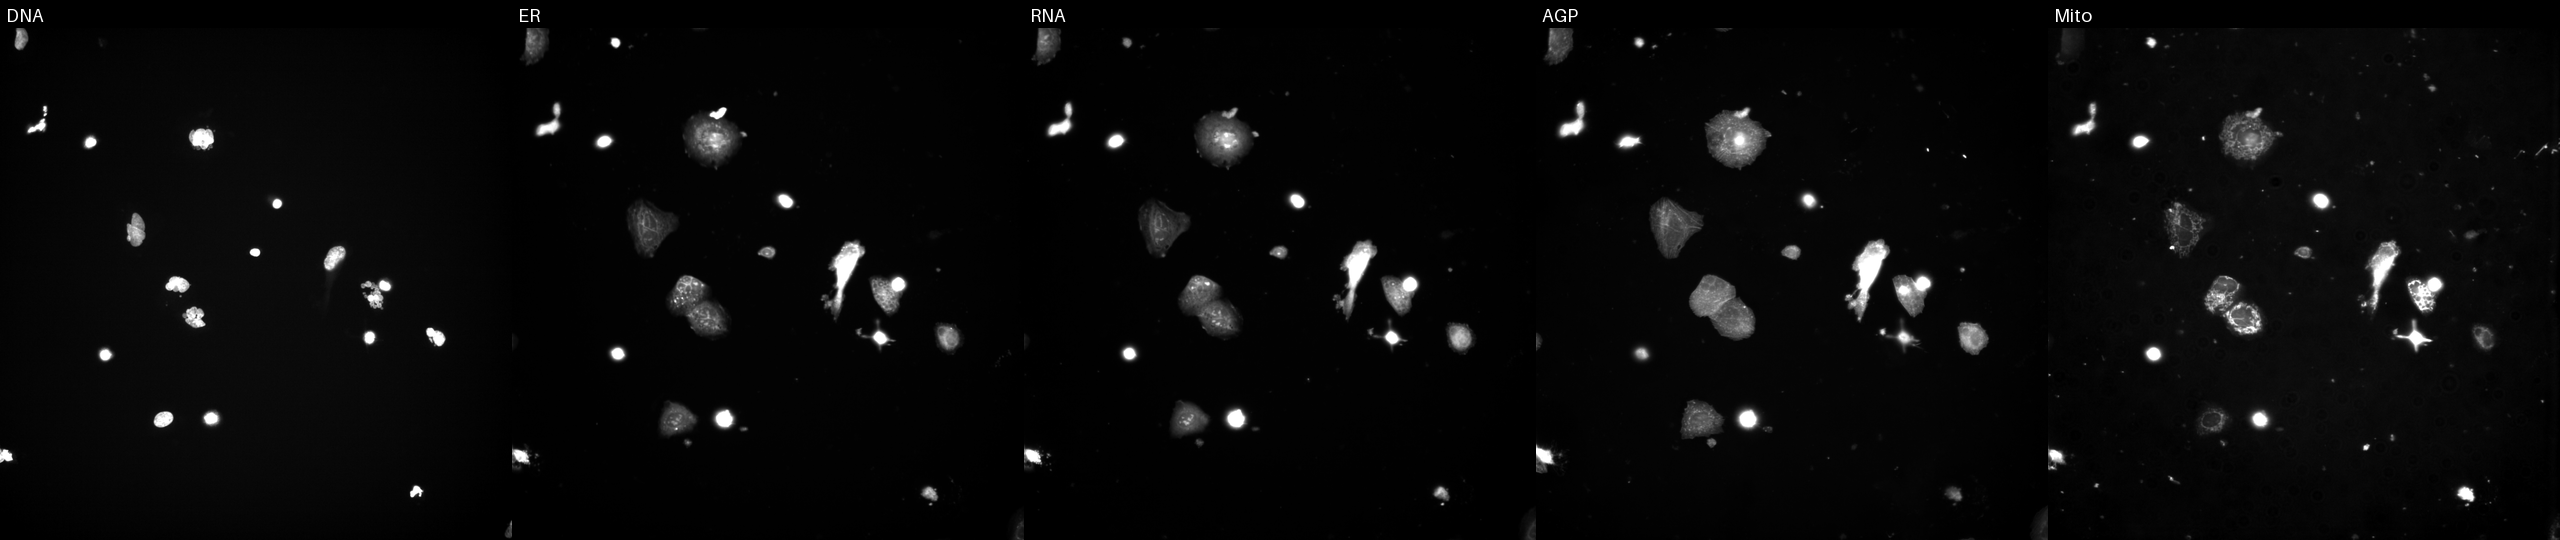
JUMP Cell Painting — COMPOUND plate. U2OS cells perturbed with a small-molecule compound (InChIKey JFULSLXRHNJOEO-UHFFFAOYSA-N) [SMILES: N#Cc1c(NC(=O)CCc2ccccc2)sc2c1CCCC2]. The five panels, left to right, show DNA, ER, RNA, AGP, and Mito.